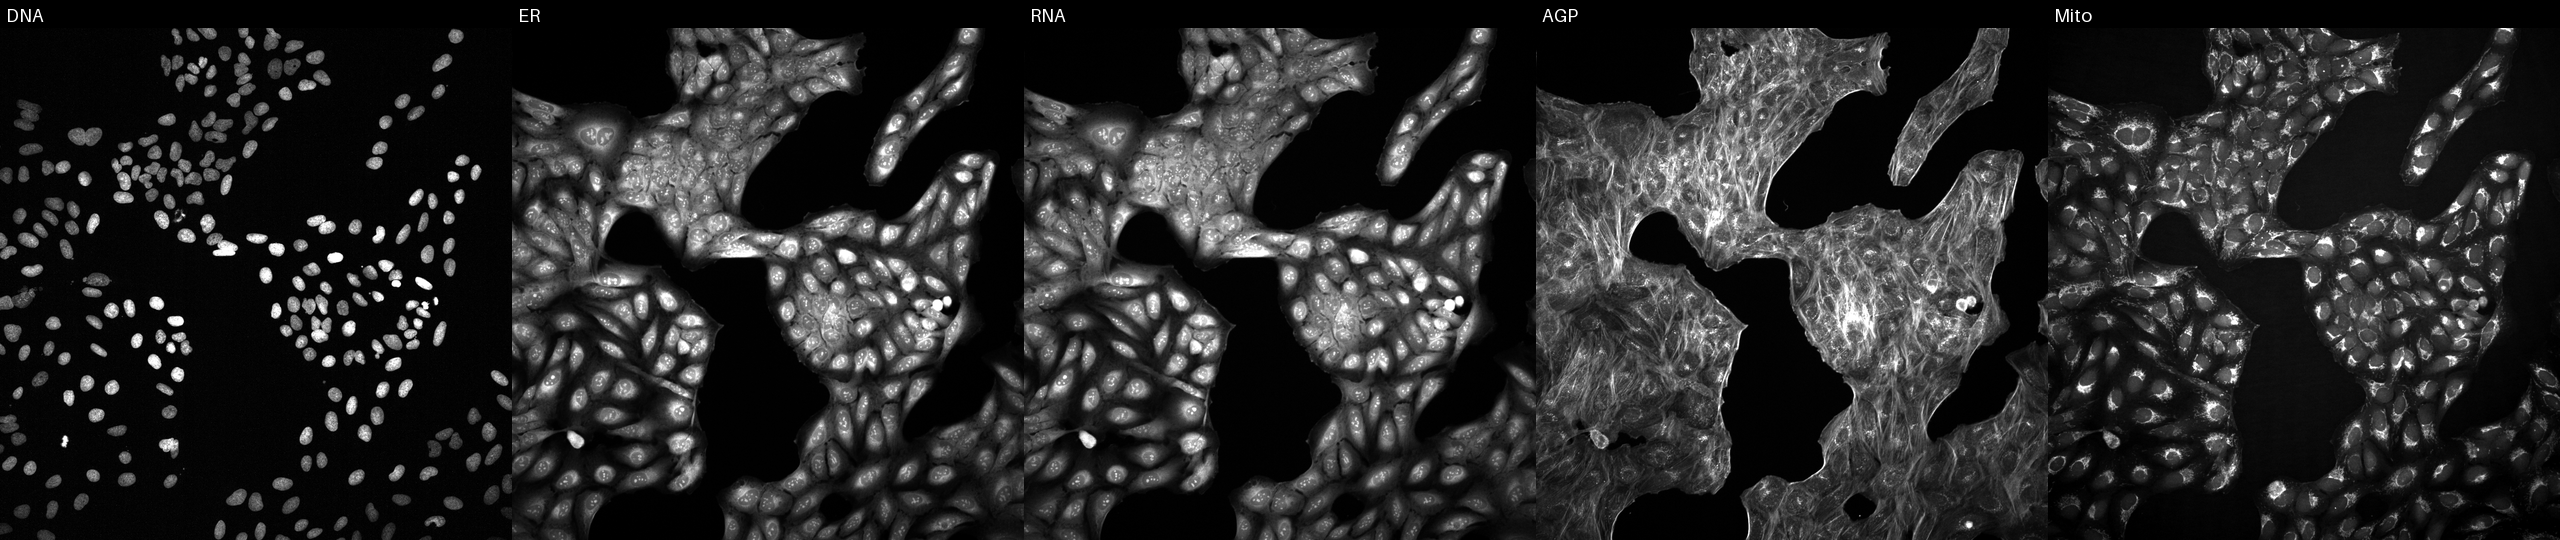
High-content fluorescence microscopy (Cell Painting). Cell line: U2OS. Perturbation: treated with a small-molecule compound (JUMP id JCP2022_100327). The five panels, left to right, show Hoechst 33342, concanavalin A, SYTO 14, phalloidin and WGA, MitoTracker. Source 2, plate 1053601756, well I07.